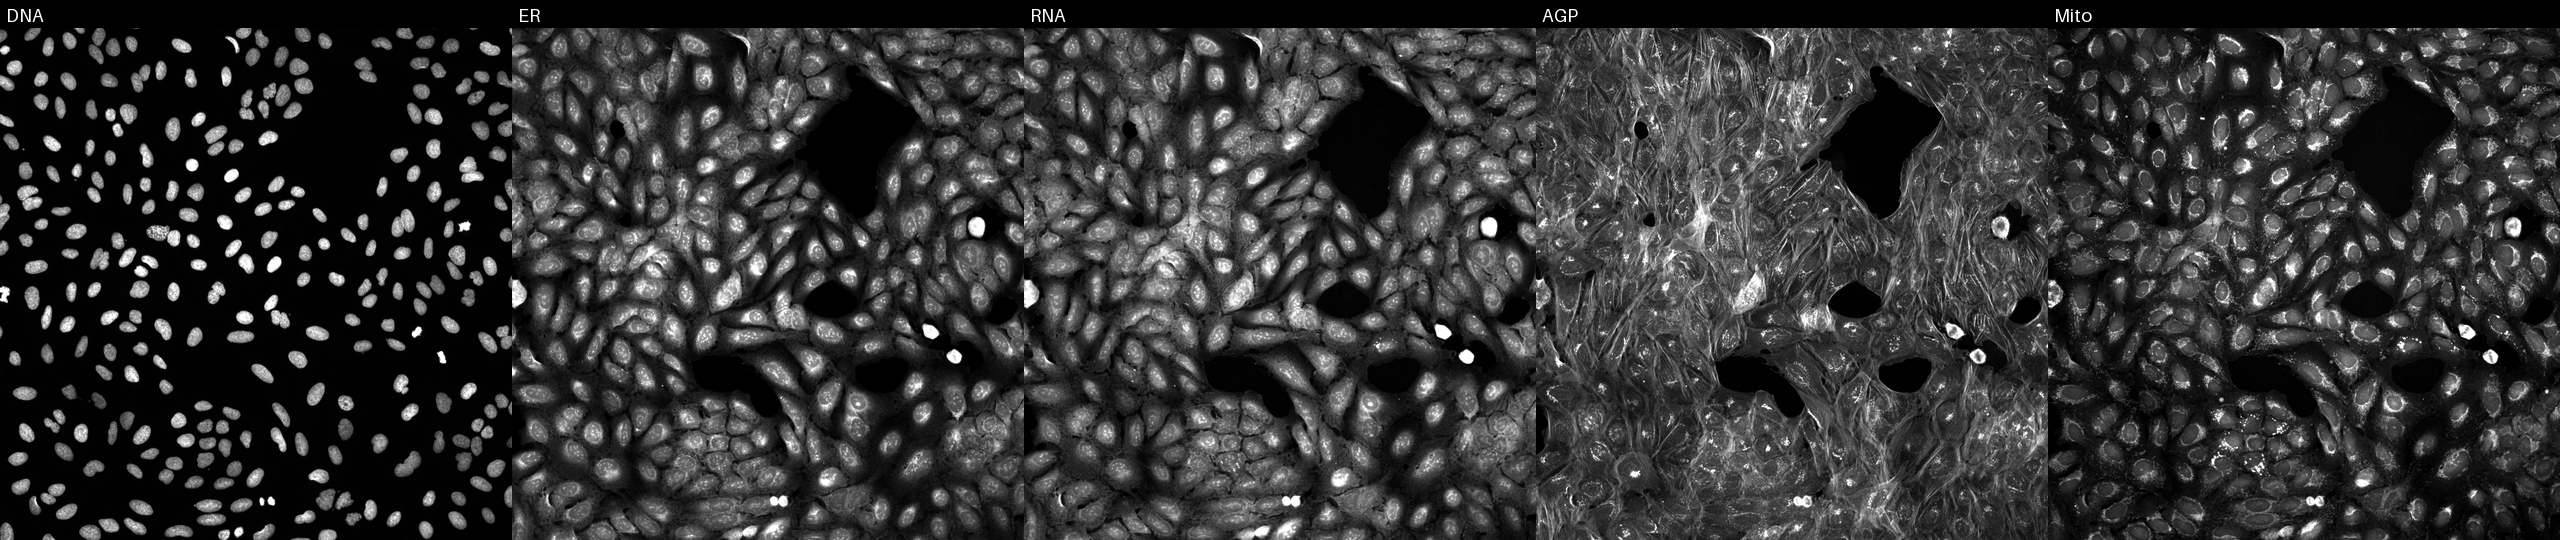
High-content fluorescence microscopy (Cell Painting). Cell line: U2OS. Perturbation: perturbed with a small-molecule compound (InChIKey XDJCLCLBSGGNKS-UHFFFAOYSA-N). Channels (left→right): Hoechst 33342, concanavalin A, SYTO 14, phalloidin and WGA, MitoTracker.